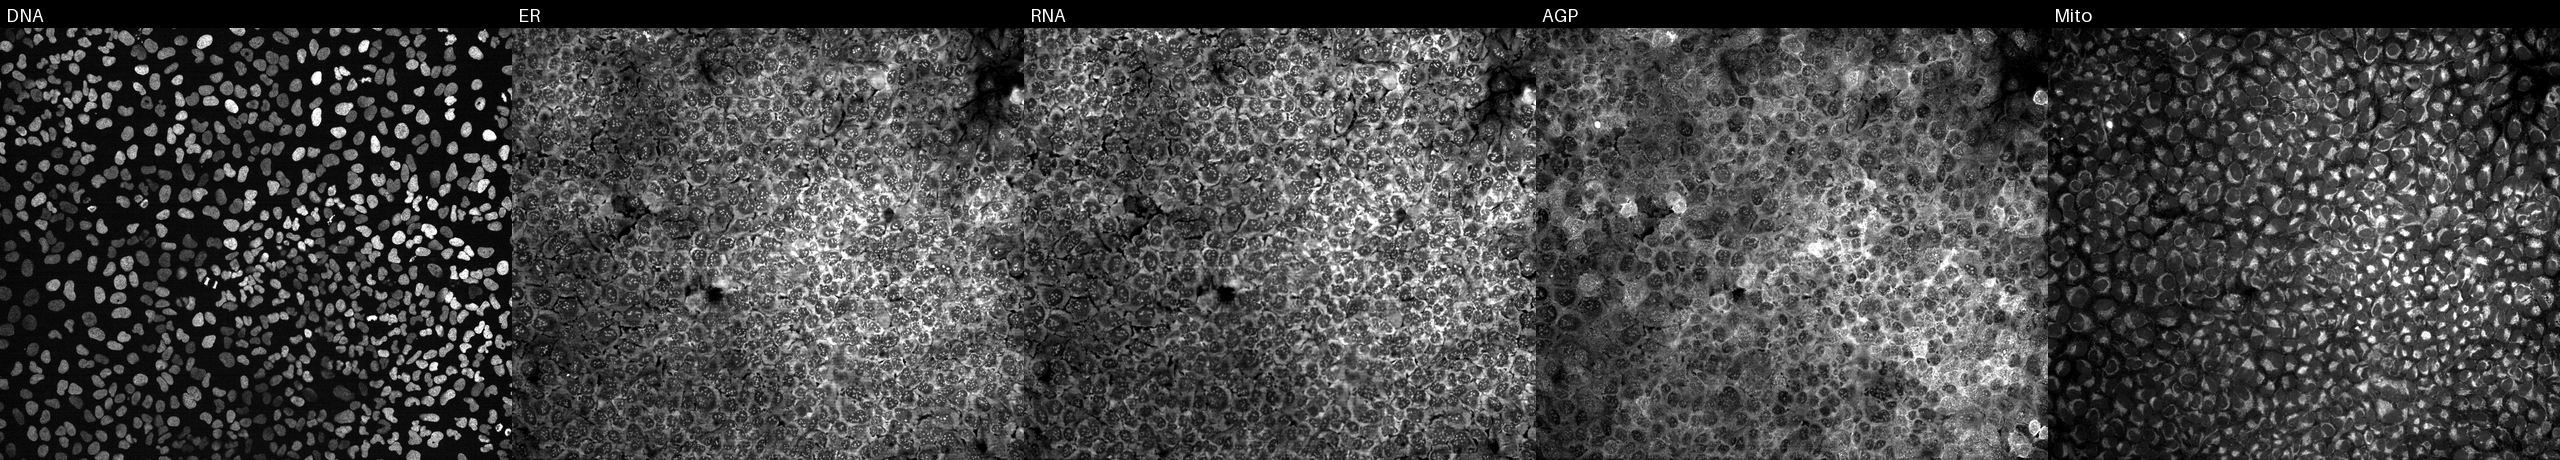
Five-channel Cell Painting image of U2OS cells with no CRISPR guide (negative control). From left to right: Hoechst 33342, concanavalin A, SYTO 14, phalloidin and WGA, MitoTracker. Source 13, plate CP-CC9-R4-03, well N02.